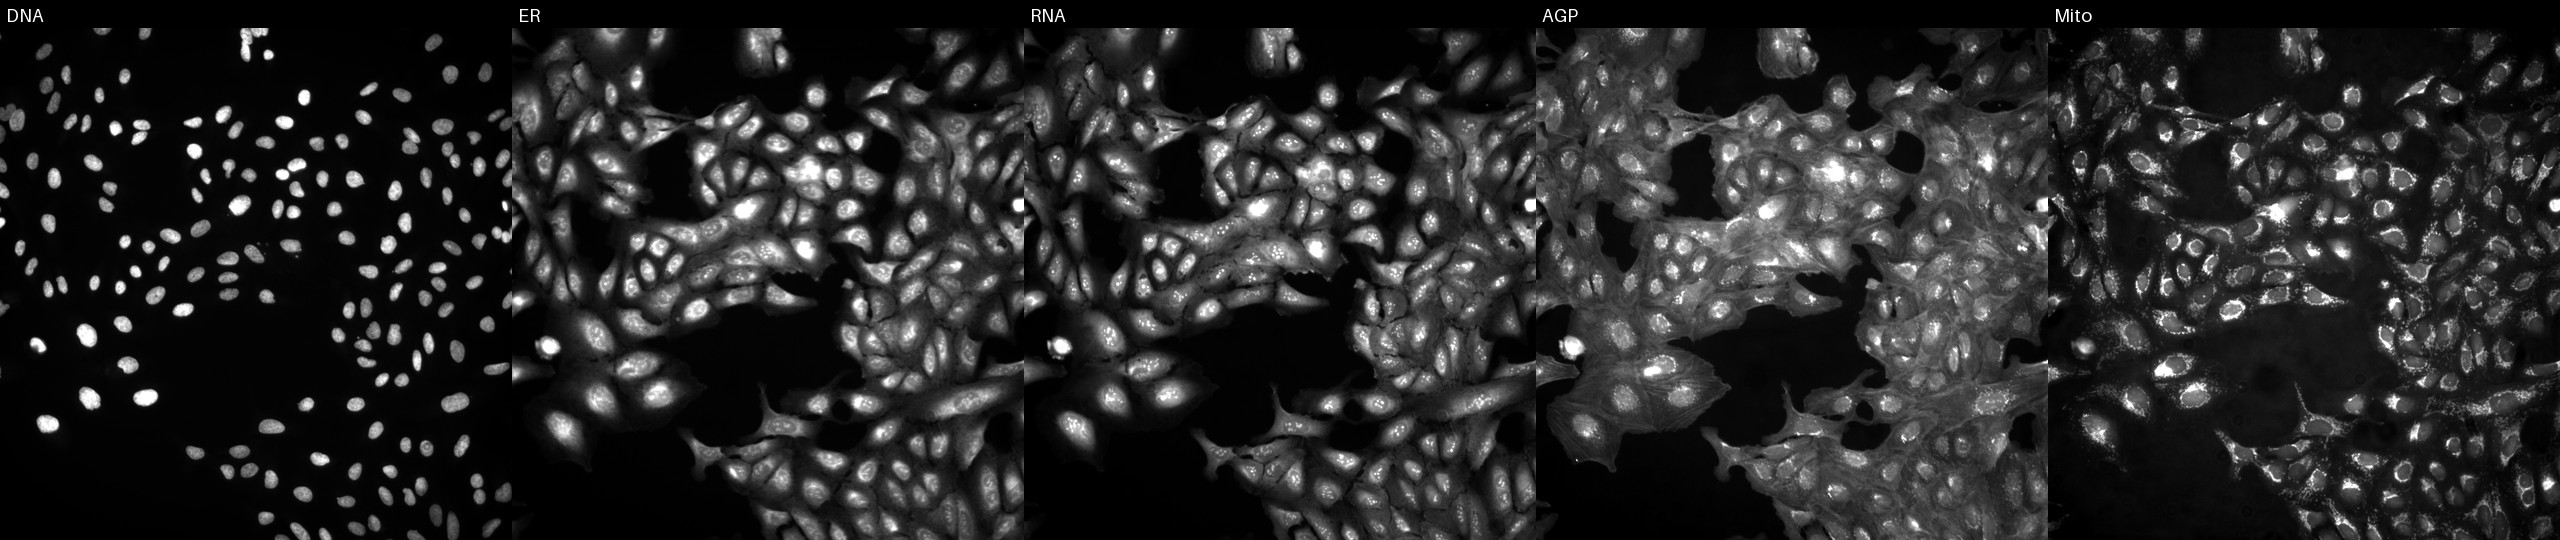
From left to right: DNA (nuclei); ER (endoplasmic reticulum); RNA (nucleoli and cytoplasmic RNA); AGP (actin cytoskeleton, Golgi, and plasma membrane); Mito (mitochondria). U2OS osteosarcoma cells untreated (empty-well control). Cell Painting assay, JUMP-CP dataset. Source 4, plate BR00124793, well A07.